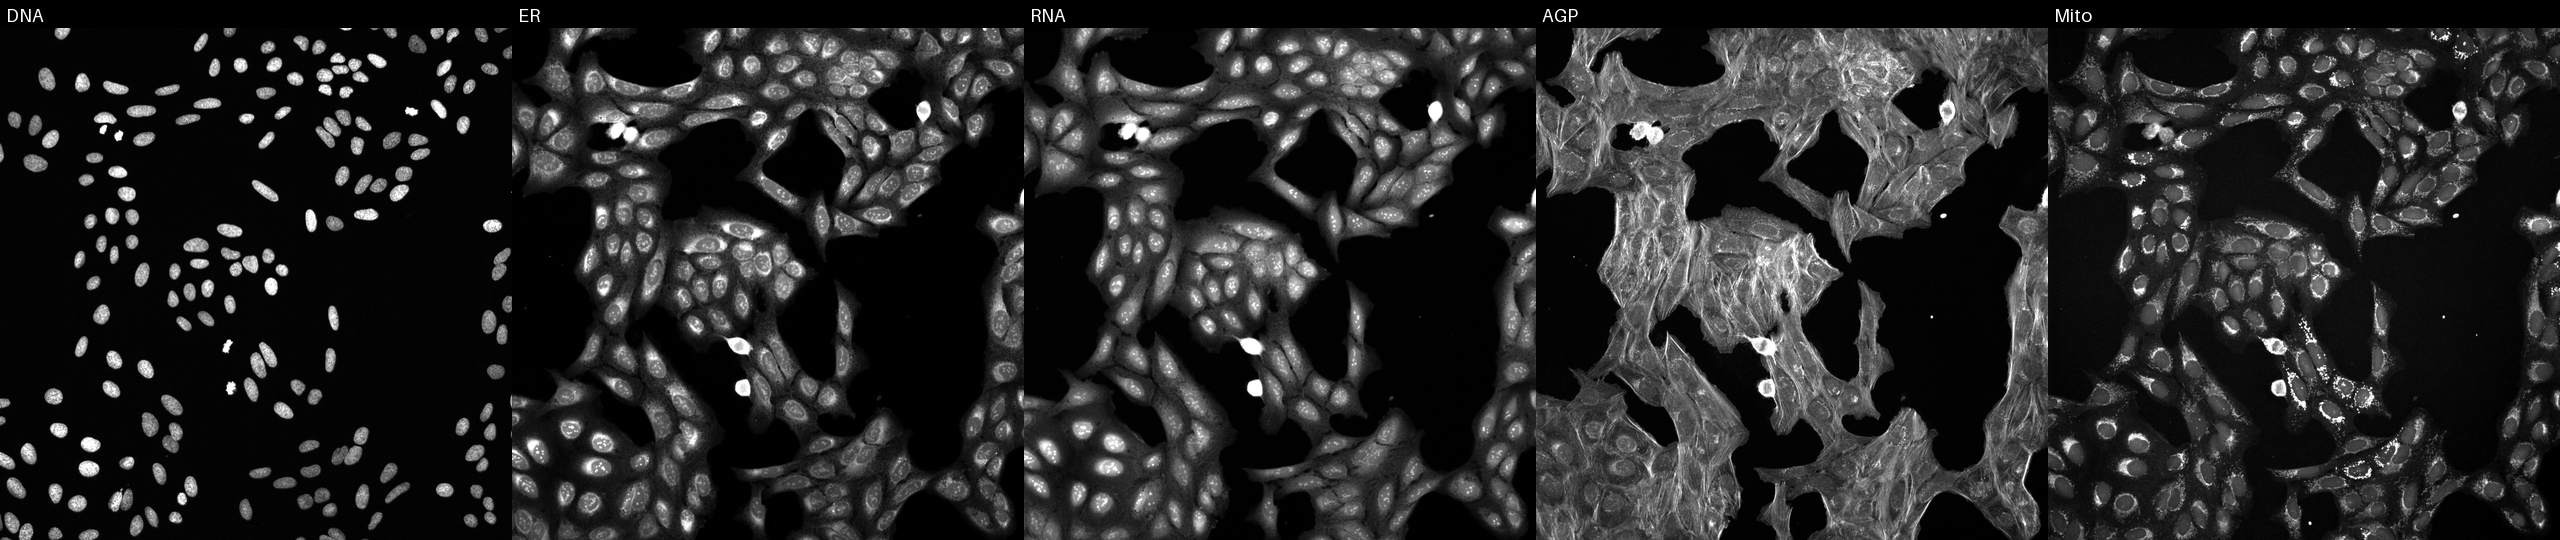
JUMP Cell Painting — COMPOUND plate. U2OS cells treated with a small-molecule compound (InChIKey YMZGLBPJUMQKQD-UHFFFAOYSA-N). Panels show, left to right, DNA, ER, RNA, AGP, and Mito.